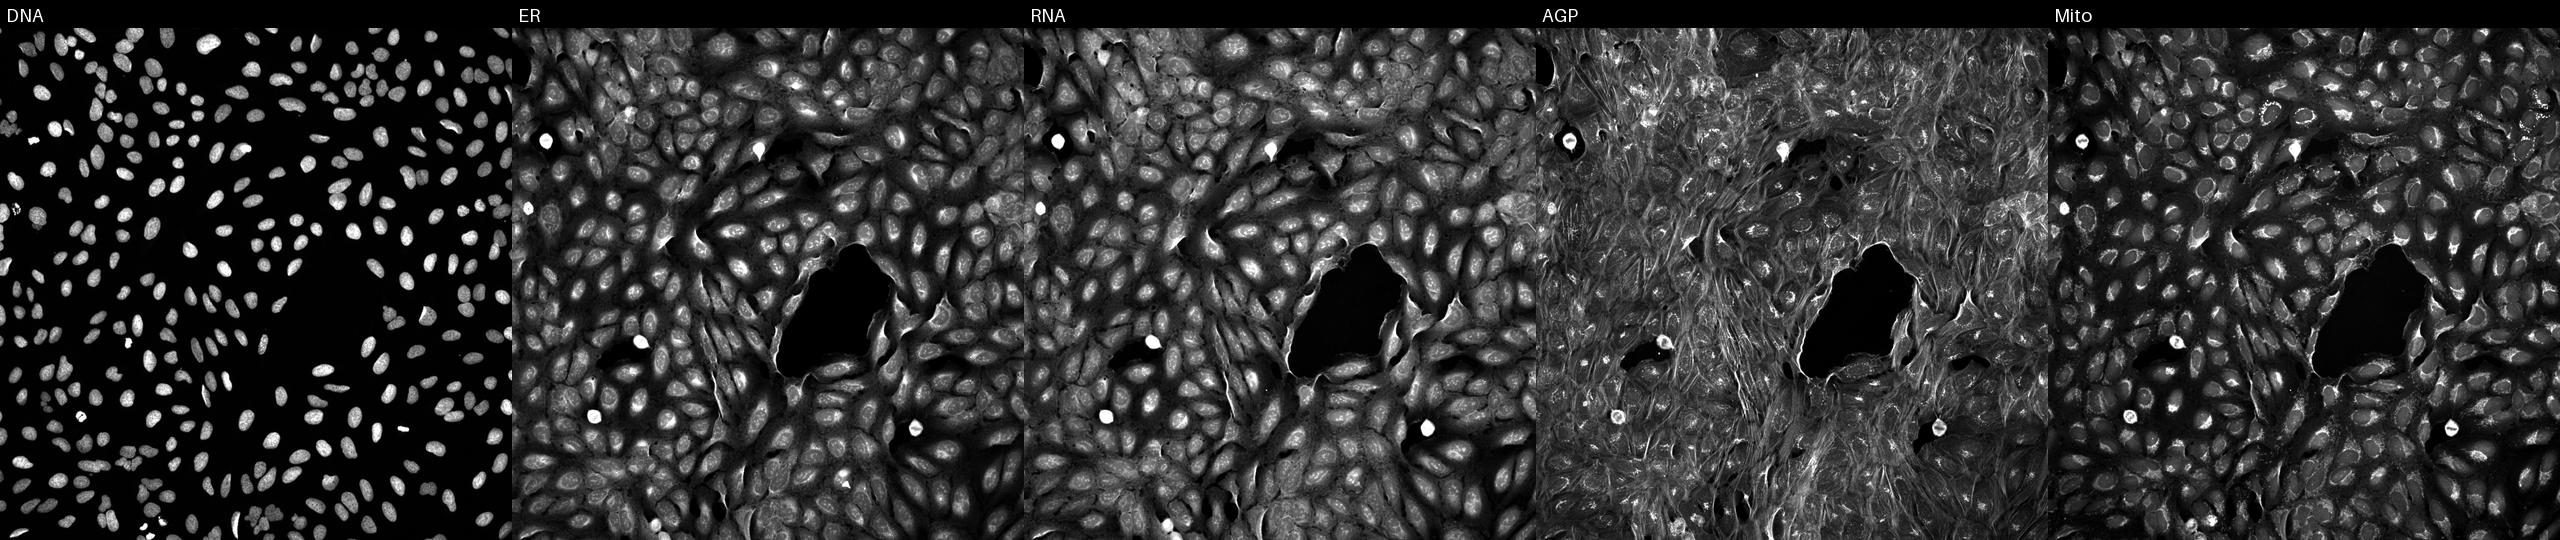
U2OS cells, Cell Painting assay, exposed to a small-molecule compound (InChIKey RONQPWQYDRPRGG-UHFFFAOYSA-N) (JUMP id JCP2022_079715). The five panels, left to right, show DNA, ER, RNA, AGP, and Mito. Each panel is percentile-stretched 16-bit fluorescence. Source 5, plate ACPJUM051, well H19.